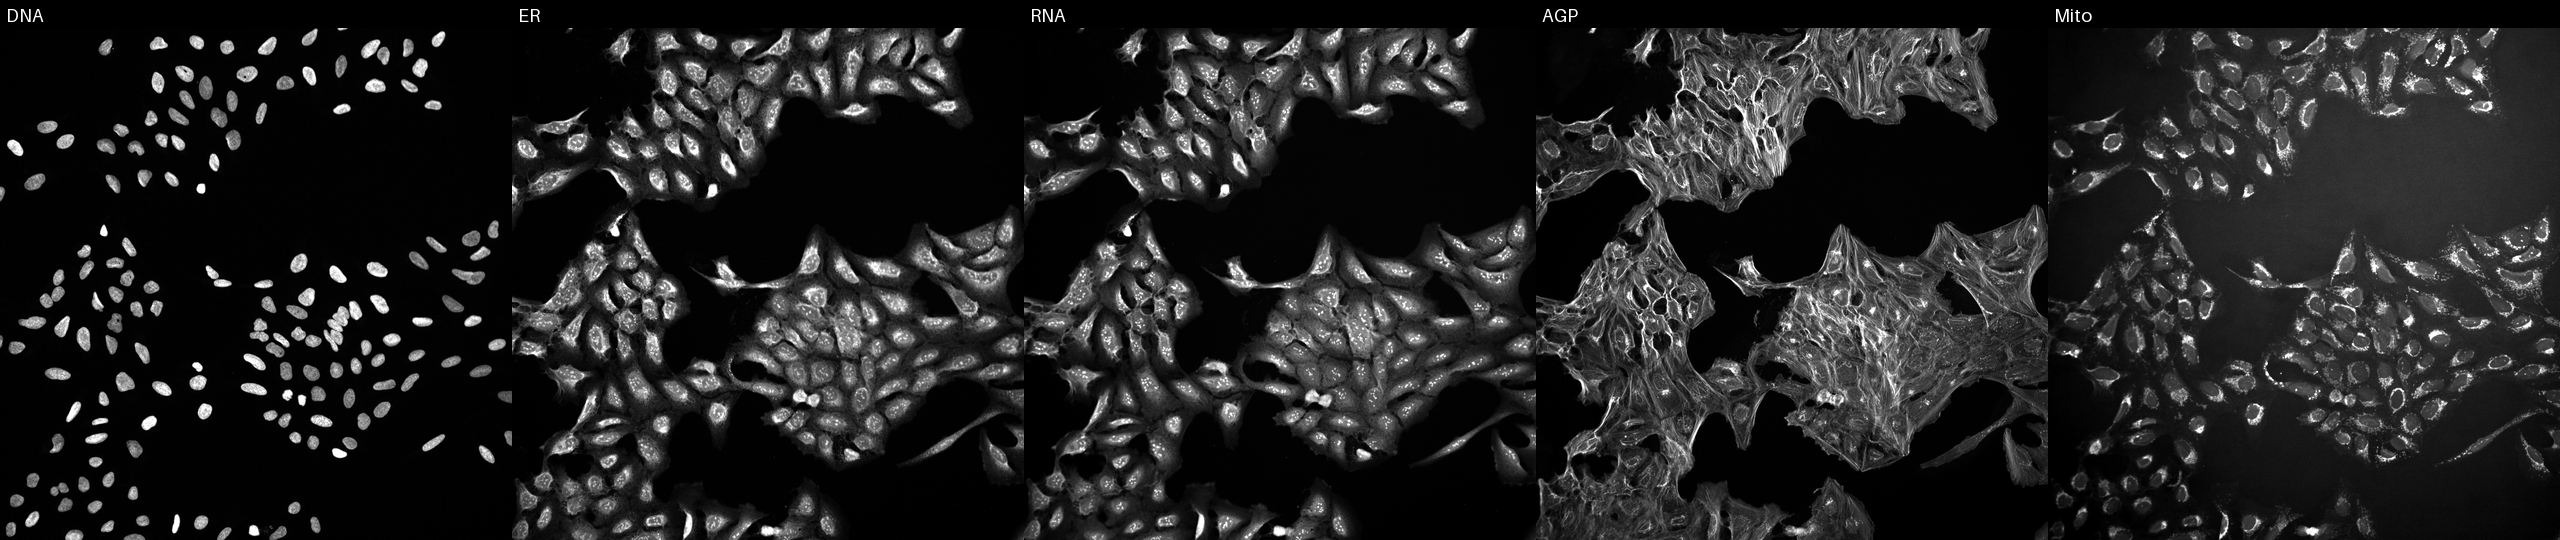
High-content fluorescence microscopy (Cell Painting). Cell line: U2OS. Perturbation: perturbed with a small-molecule compound (InChIKey BGVLELSCIHASRV-UHFFFAOYSA-N) [SMILES: CCN1C(=CC(C)=O)Sc2ccc(OC)cc21]. Panels show, left to right, DNA (nuclei); ER (endoplasmic reticulum); RNA (nucleoli and cytoplasmic RNA); AGP (actin cytoskeleton, Golgi, and plasma membrane); Mito (mitochondria).